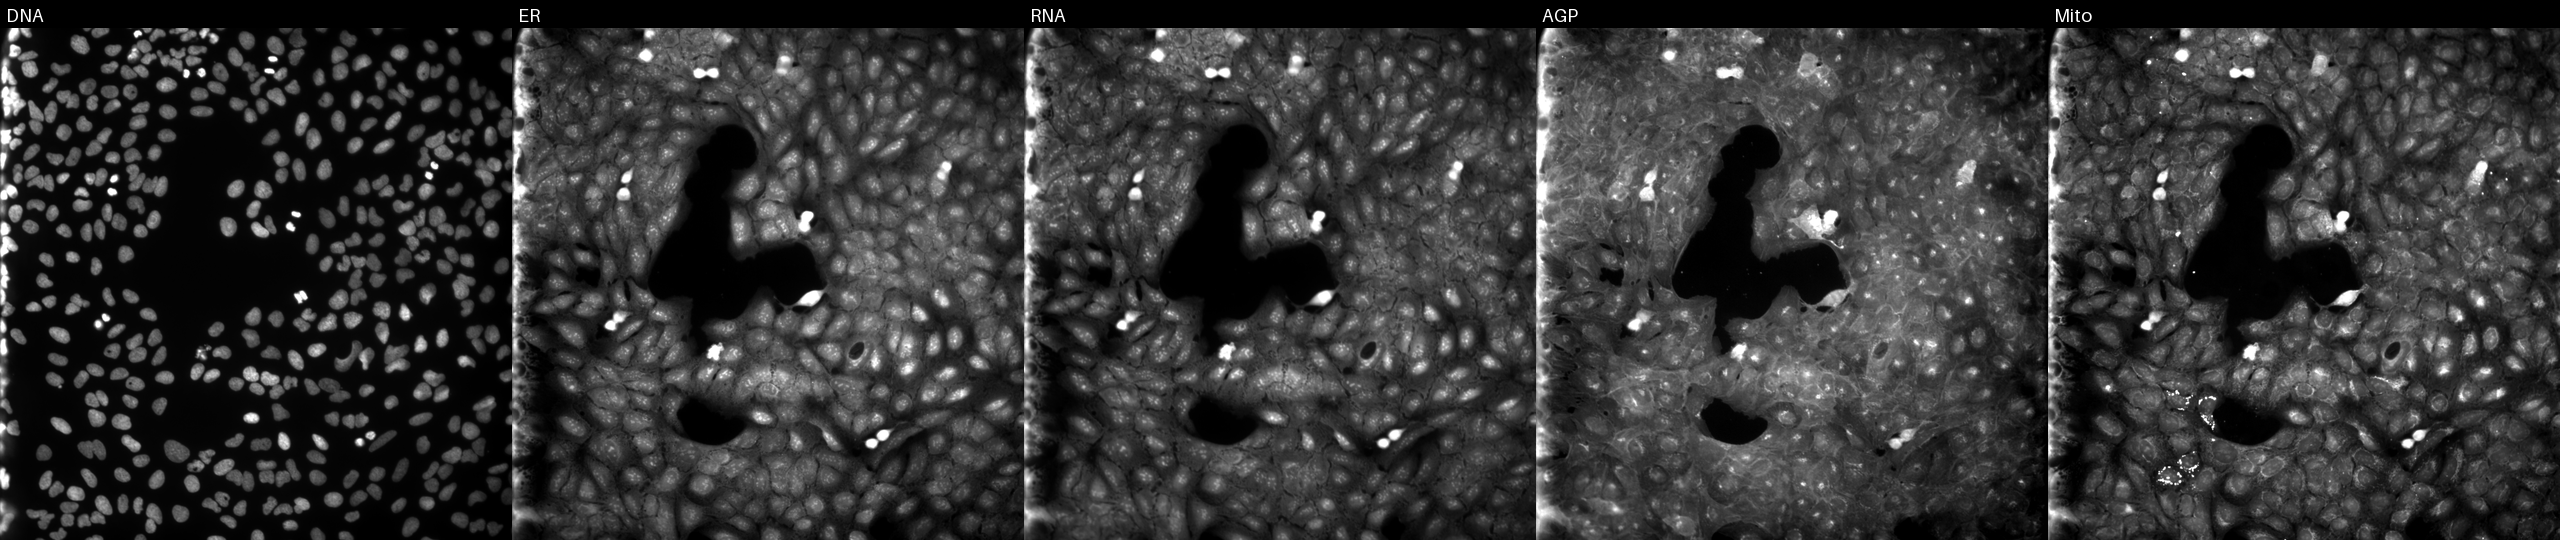
High-content fluorescence microscopy (Cell Painting). Cell line: U2OS. Perturbation: perturbed with a small-molecule compound (JUMP id JCP2022_066712). The five panels, left to right, show DNA (nuclei); ER (endoplasmic reticulum); RNA (nucleoli and cytoplasmic RNA); AGP (actin cytoskeleton, Golgi, and plasma membrane); Mito (mitochondria). Source 9, plate GR00003381, well O09.